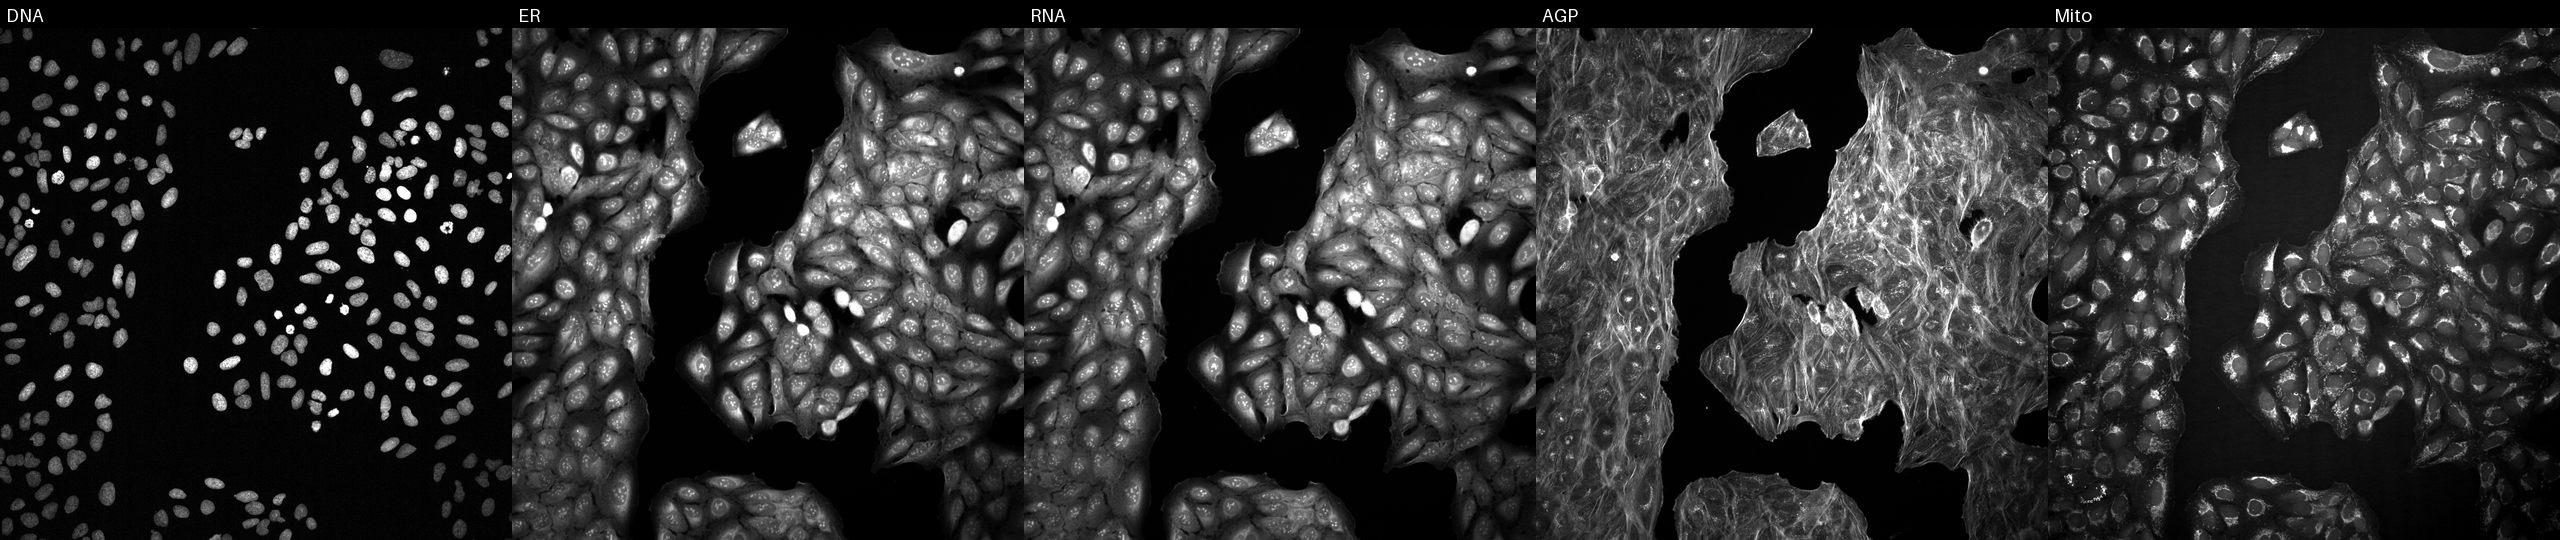
High-content fluorescence microscopy (Cell Painting). Cell line: U2OS. Perturbation: with an unidentified perturbation (not annotated in JUMP metadata). Channels (left→right): Hoechst 33342, concanavalin A, SYTO 14, phalloidin and WGA, MitoTracker.